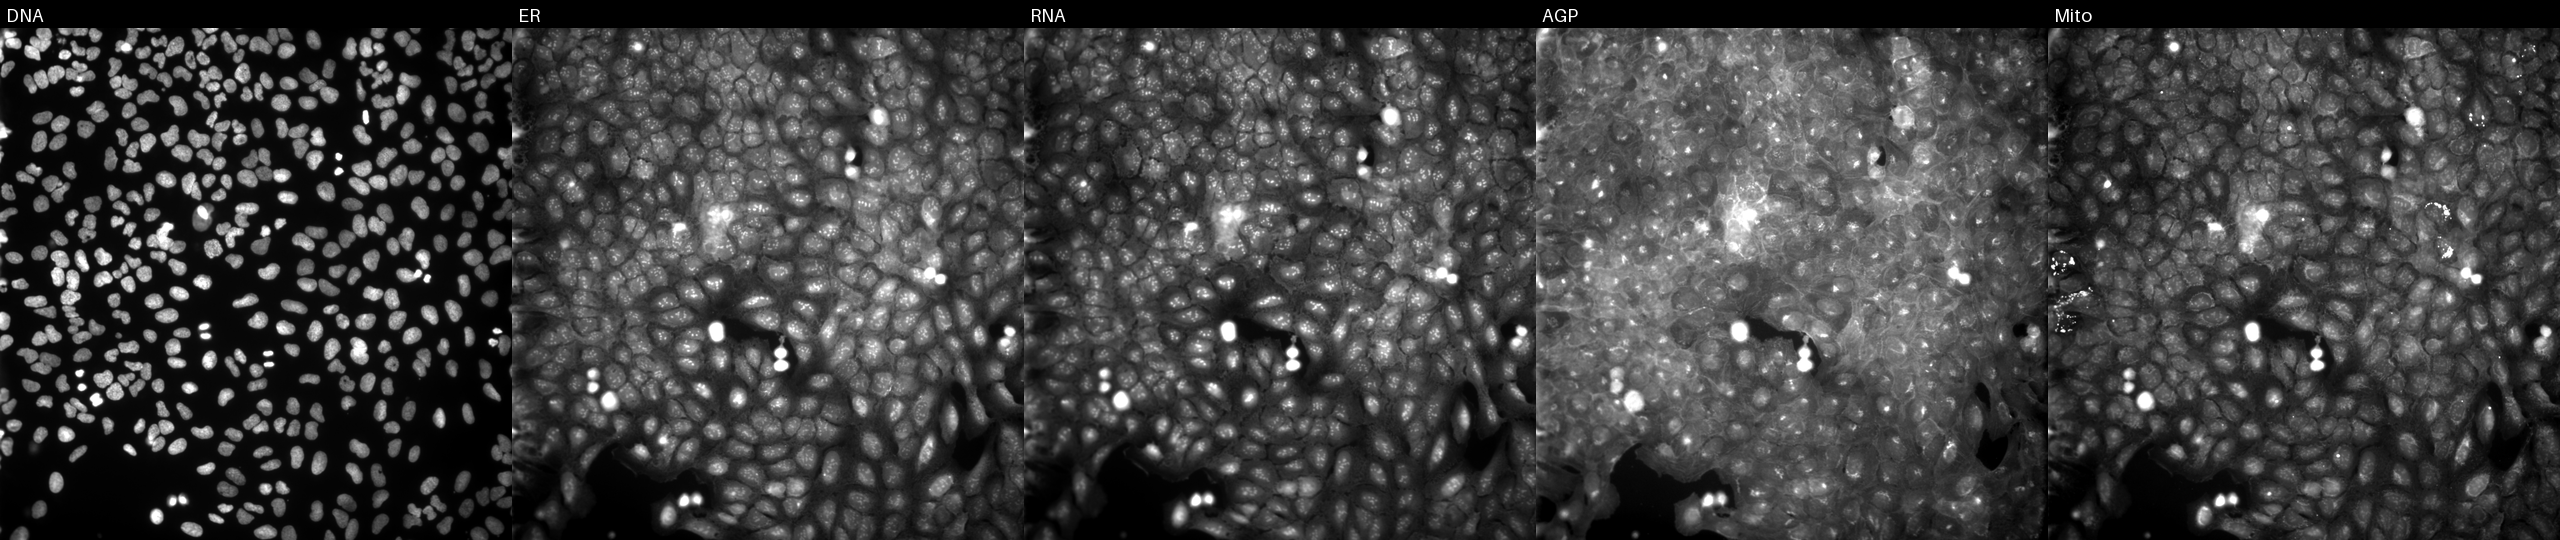
This image strip shows the five Cell Painting channels for a single field of U2OS cells treated with a small-molecule compound (JUMP id JCP2022_018802). Channels (left→right): DNA, ER, RNA, AGP, and Mito. Source 9, plate GR00003382, well S16.